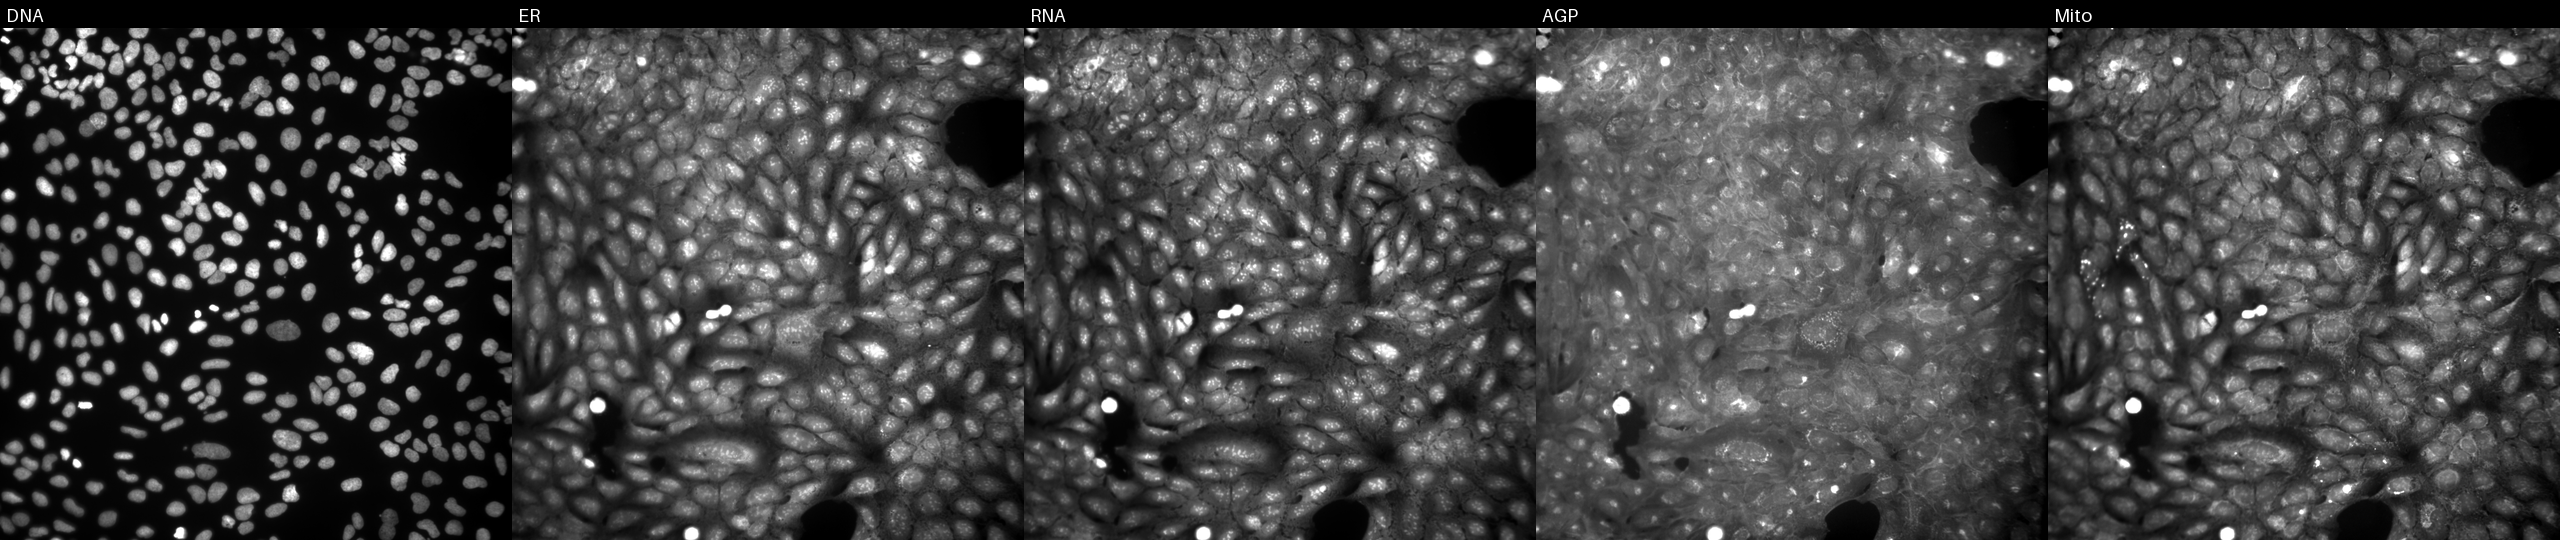
This image strip shows the five Cell Painting channels for a single field of U2OS cells treated with a small-molecule compound (InChIKey KWEBYQPUOCUORU-UHFFFAOYSA-N). Panels show, left to right, Hoechst 33342, concanavalin A, SYTO 14, phalloidin and WGA, MitoTracker. Source 9, plate GR00003381, well D43.